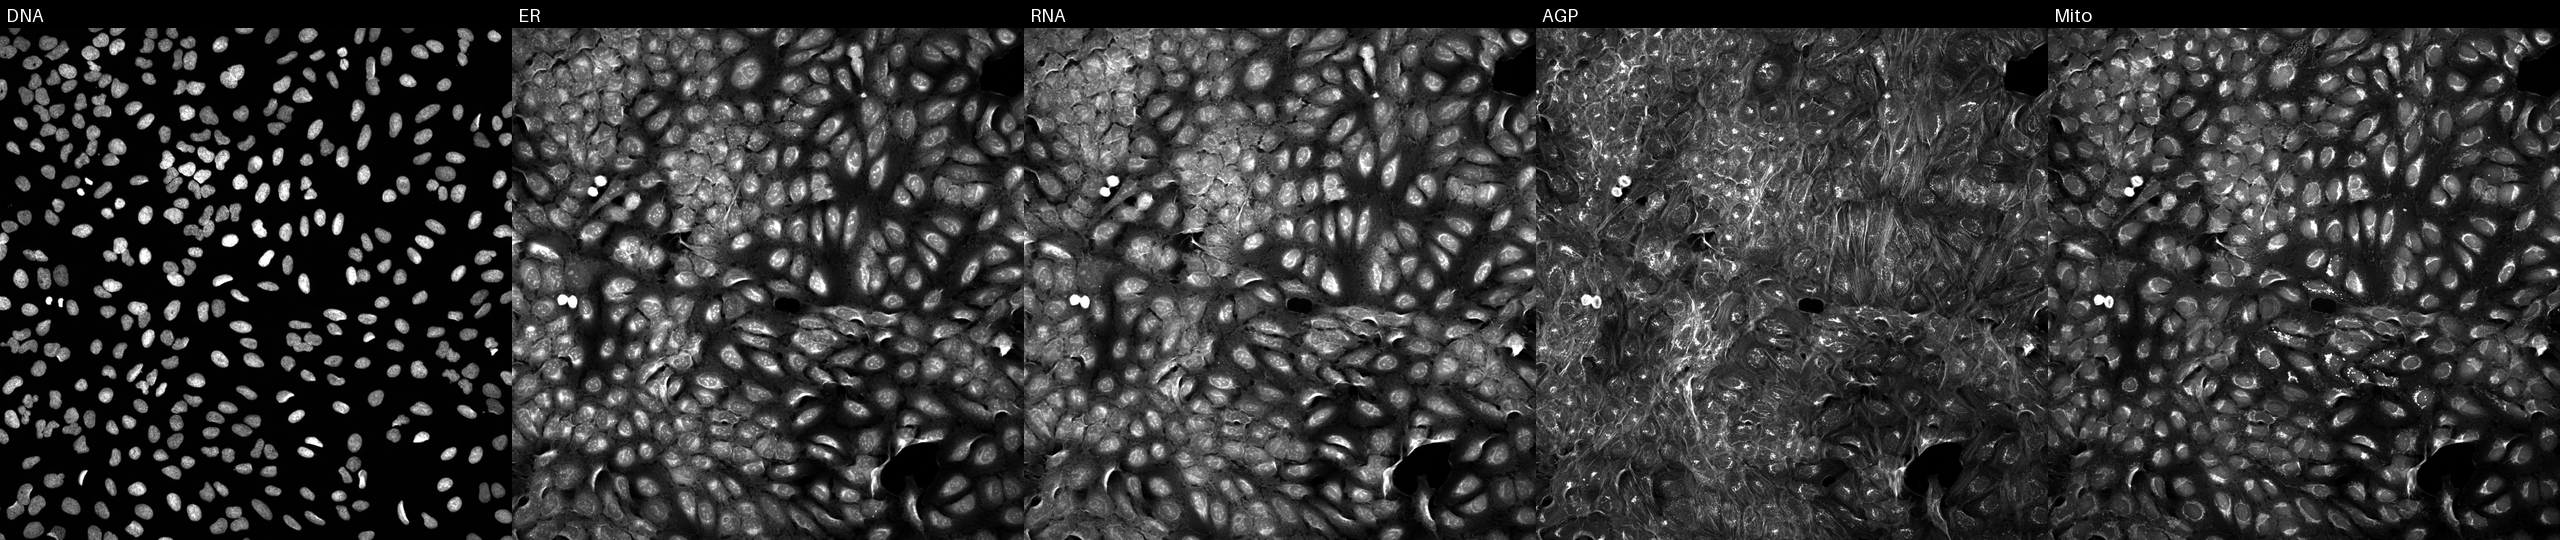
High-content fluorescence microscopy (Cell Painting). Cell line: U2OS. Perturbation: exposed to a small-molecule compound (InChIKey LBWQQAMEJDZEIJ-UHFFFAOYSA-N). The five panels, left to right, show DNA, ER, RNA, AGP, and Mito. Source 5, plate APTJUM105, well O03.